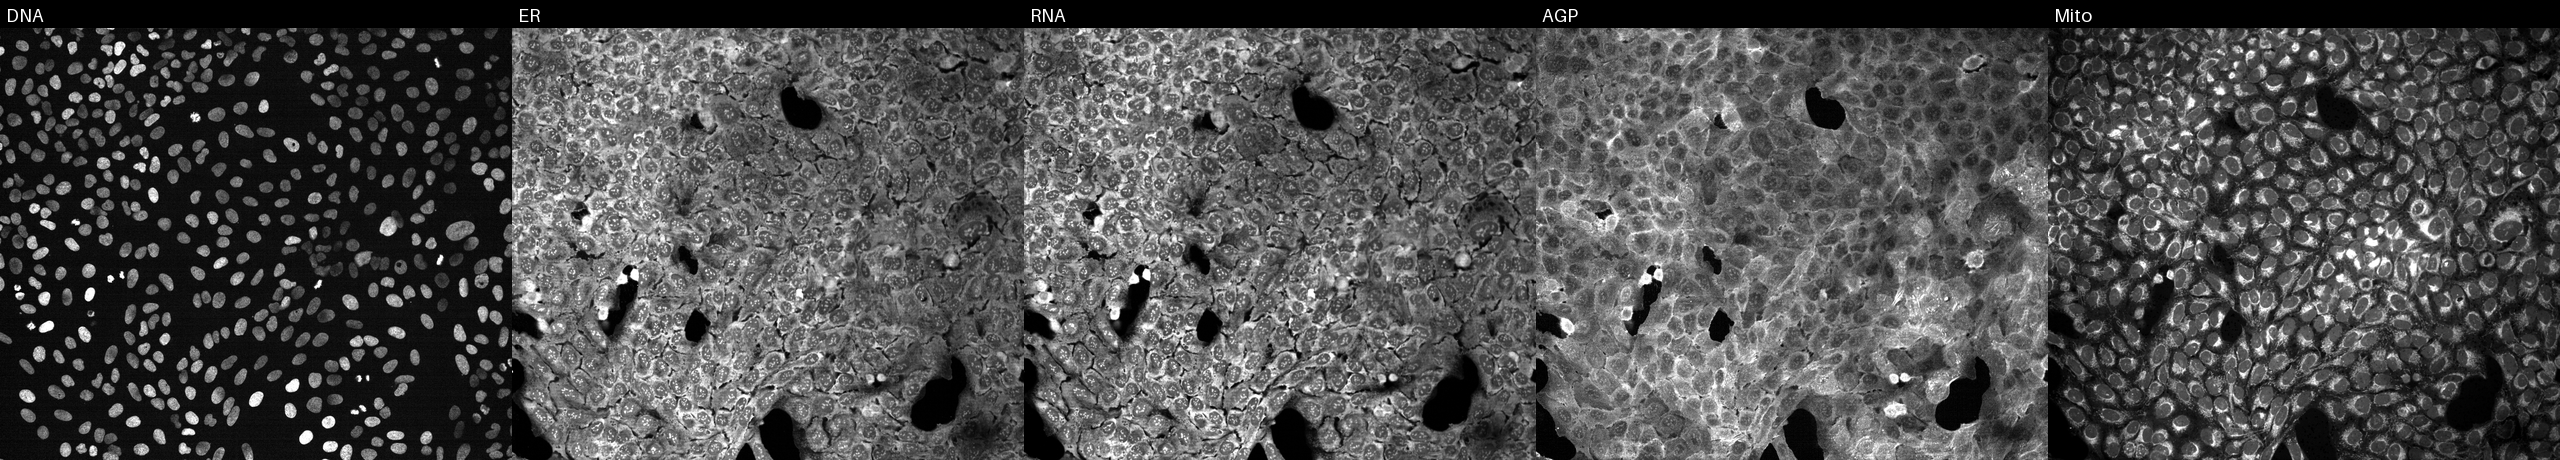
Five-channel Cell Painting image of U2OS cells exposed to the positive-control compound dexamethasone (JUMP id JCP2022_025848). Panels show, left to right, DNA (nuclei); ER (endoplasmic reticulum); RNA (nucleoli and cytoplasmic RNA); AGP (actin cytoskeleton, Golgi, and plasma membrane); Mito (mitochondria). Source 13, plate CP-CC9-R2-01, well B01.